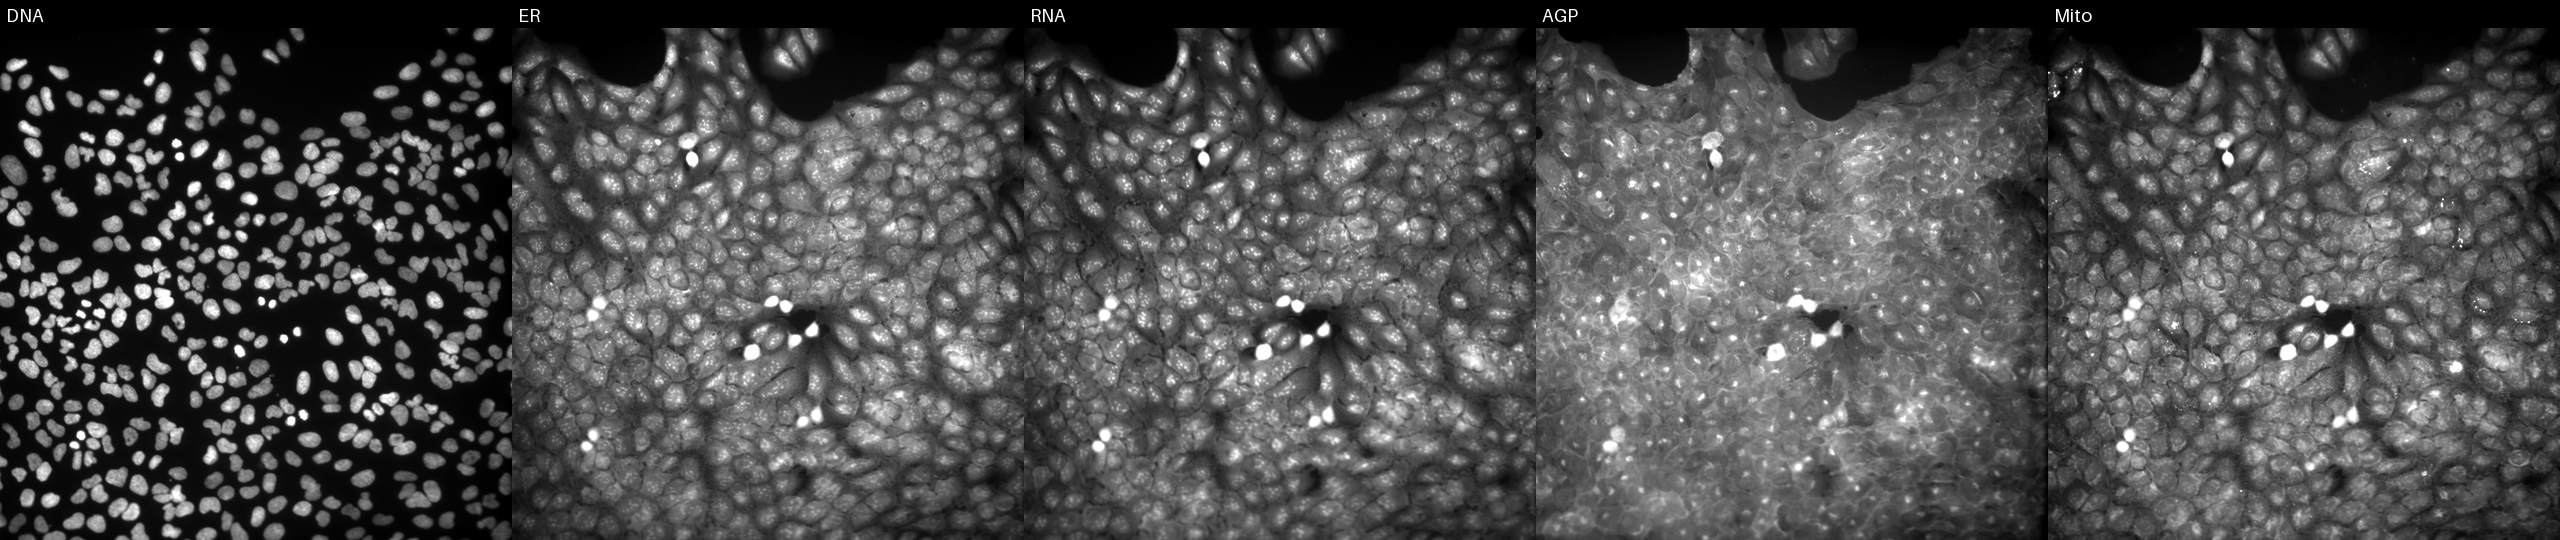
JUMP Cell Painting — COMPOUND plate. U2OS cells exposed to a small-molecule compound (JUMP id JCP2022_105635). Channels (left→right): Hoechst 33342, concanavalin A, SYTO 14, phalloidin and WGA, MitoTracker.